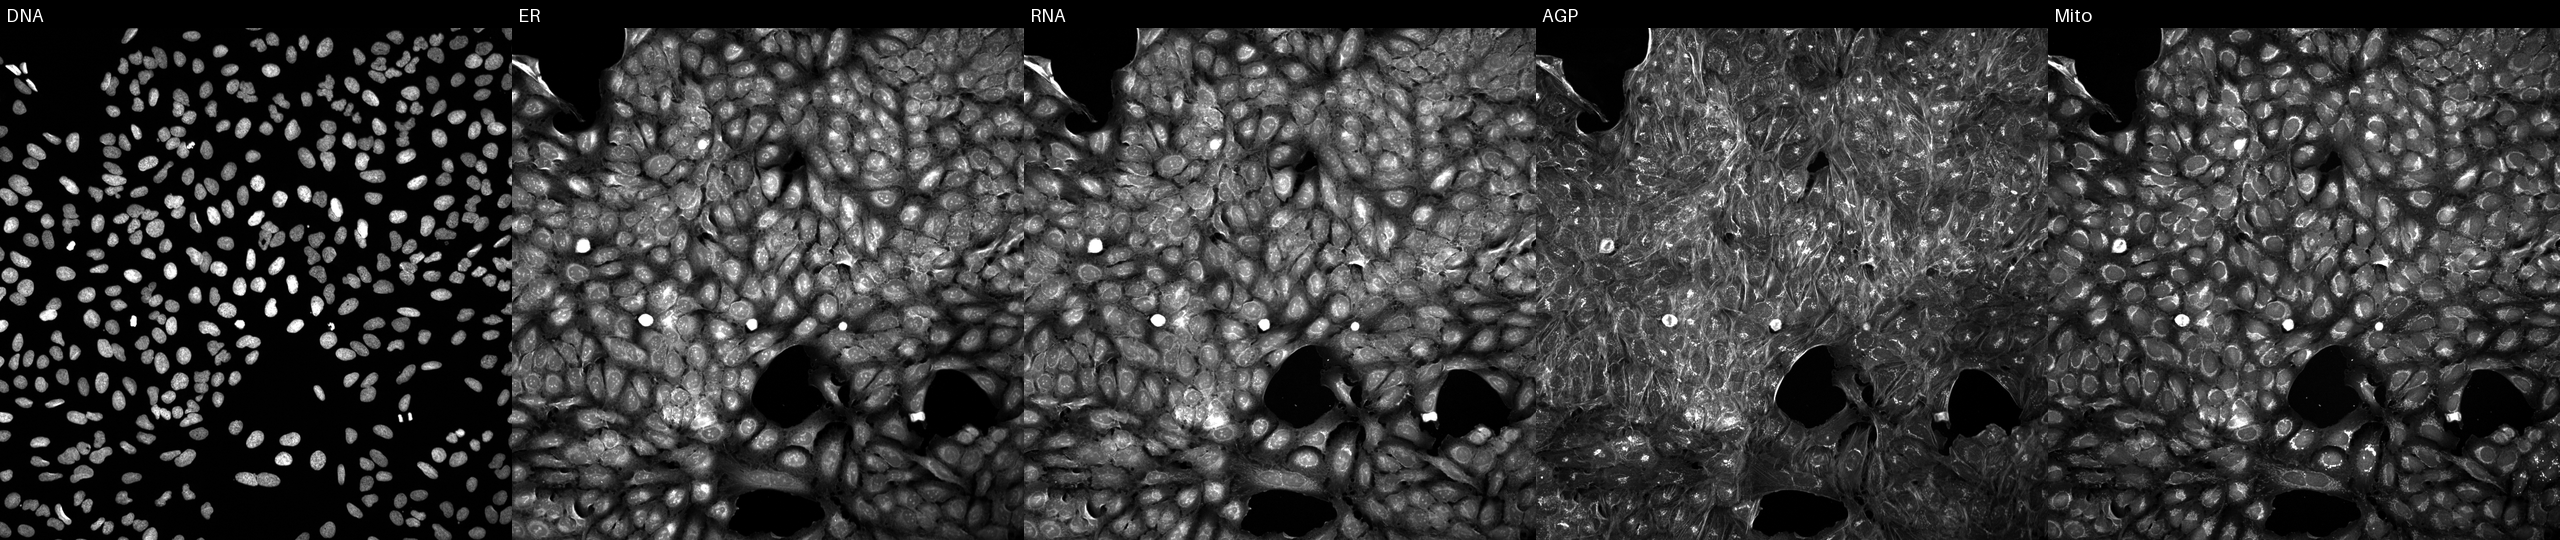
High-content fluorescence microscopy (Cell Painting). Cell line: U2OS. Perturbation: treated with a small-molecule compound. The five panels, left to right, show Hoechst 33342, concanavalin A, SYTO 14, phalloidin and WGA, MitoTracker.